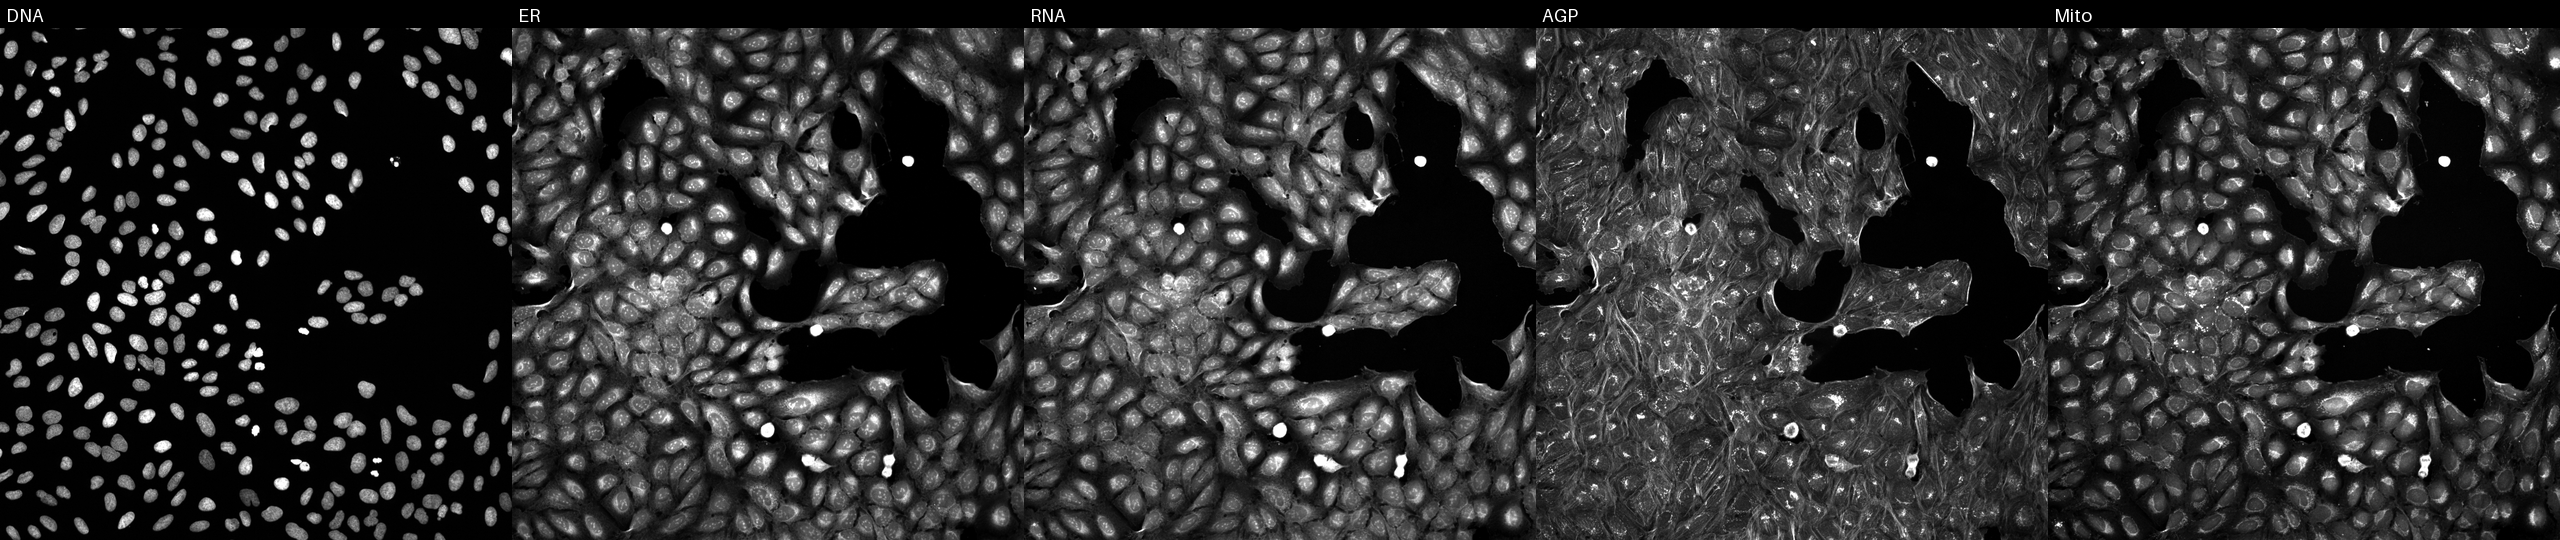
U2OS cells, Cell Painting assay, treated with a small-molecule compound [SMILES: COCc1noc(CN2CCN(C(=O)CCn3ccc4cc(Cl)ccc43)CC2)n1] (JUMP id JCP2022_042957). The five panels, left to right, show DNA, ER, RNA, AGP, and Mito. Each panel is percentile-stretched 16-bit fluorescence.